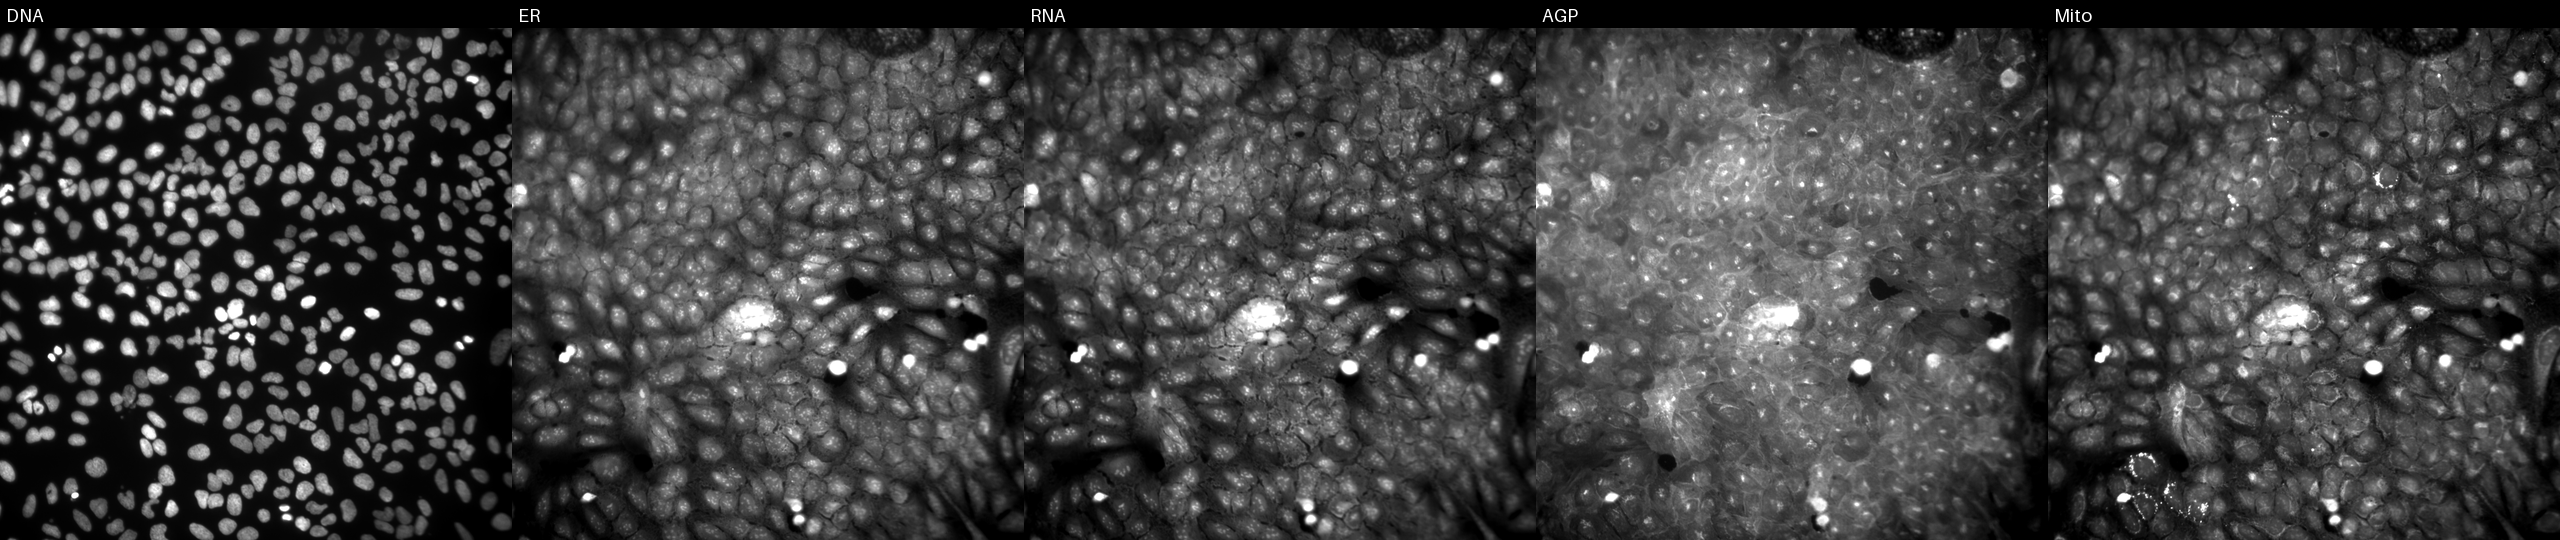
JUMP Cell Painting — COMPOUND plate. U2OS cells treated with a small-molecule compound (InChIKey MNUVAPKIVPKSJE-UHFFFAOYSA-N). Panels show, left to right, Hoechst 33342, concanavalin A, SYTO 14, phalloidin and WGA, MitoTracker.